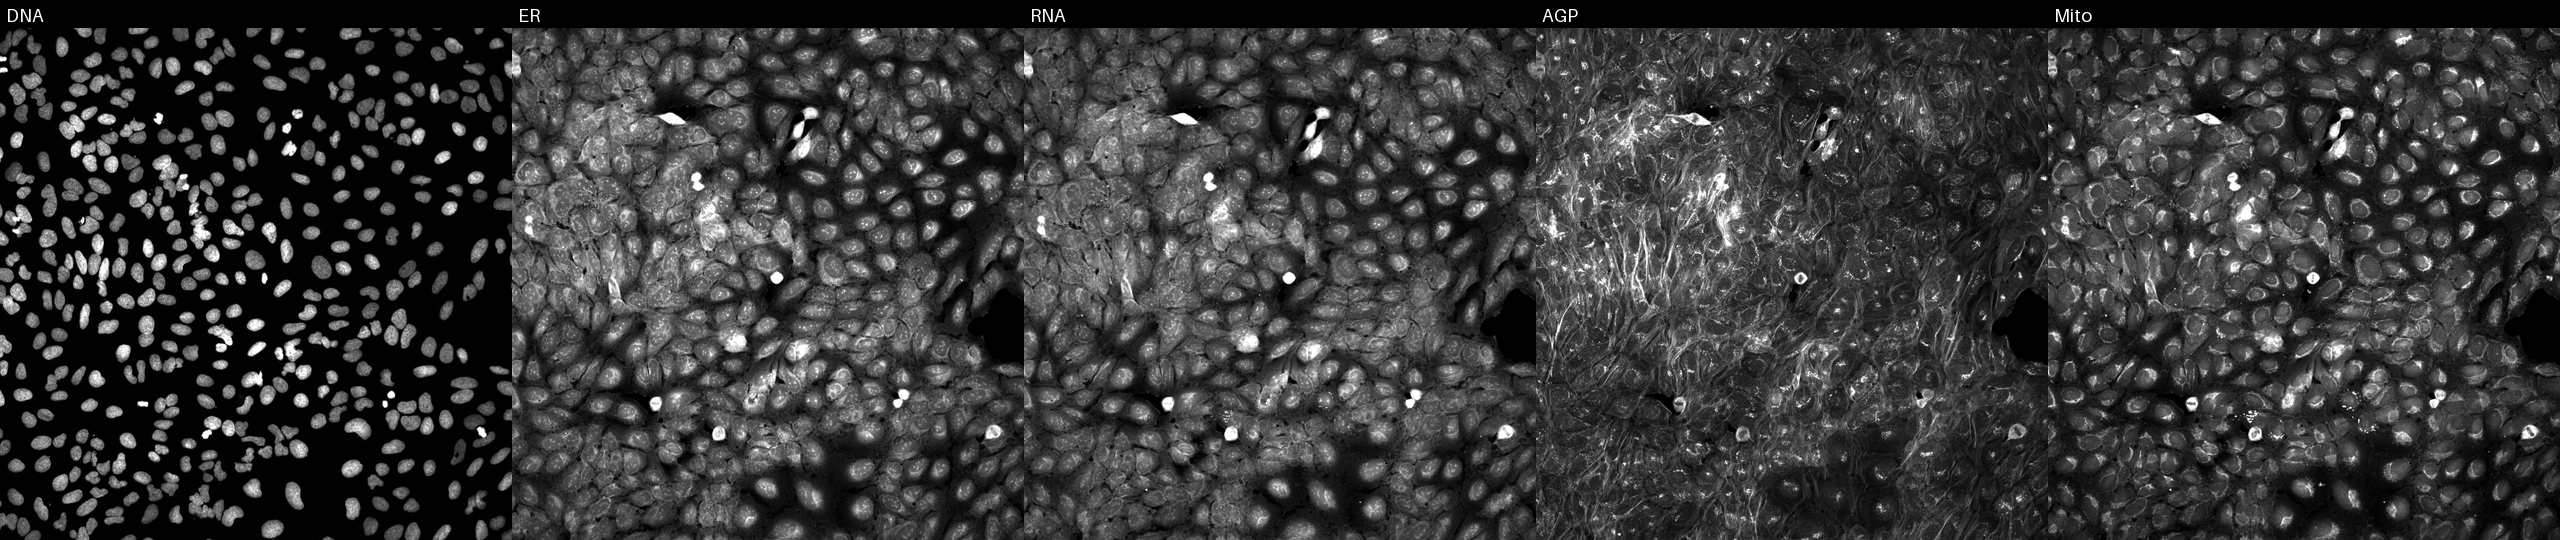
From left to right: Hoechst 33342, concanavalin A, SYTO 14, phalloidin and WGA, MitoTracker. U2OS osteosarcoma cells exposed to a small-molecule compound (InChIKey BCJNZDZZJMAFQQ-UHFFFAOYSA-N) (JUMP id JCP2022_005405). Cell Painting assay, JUMP-CP dataset.